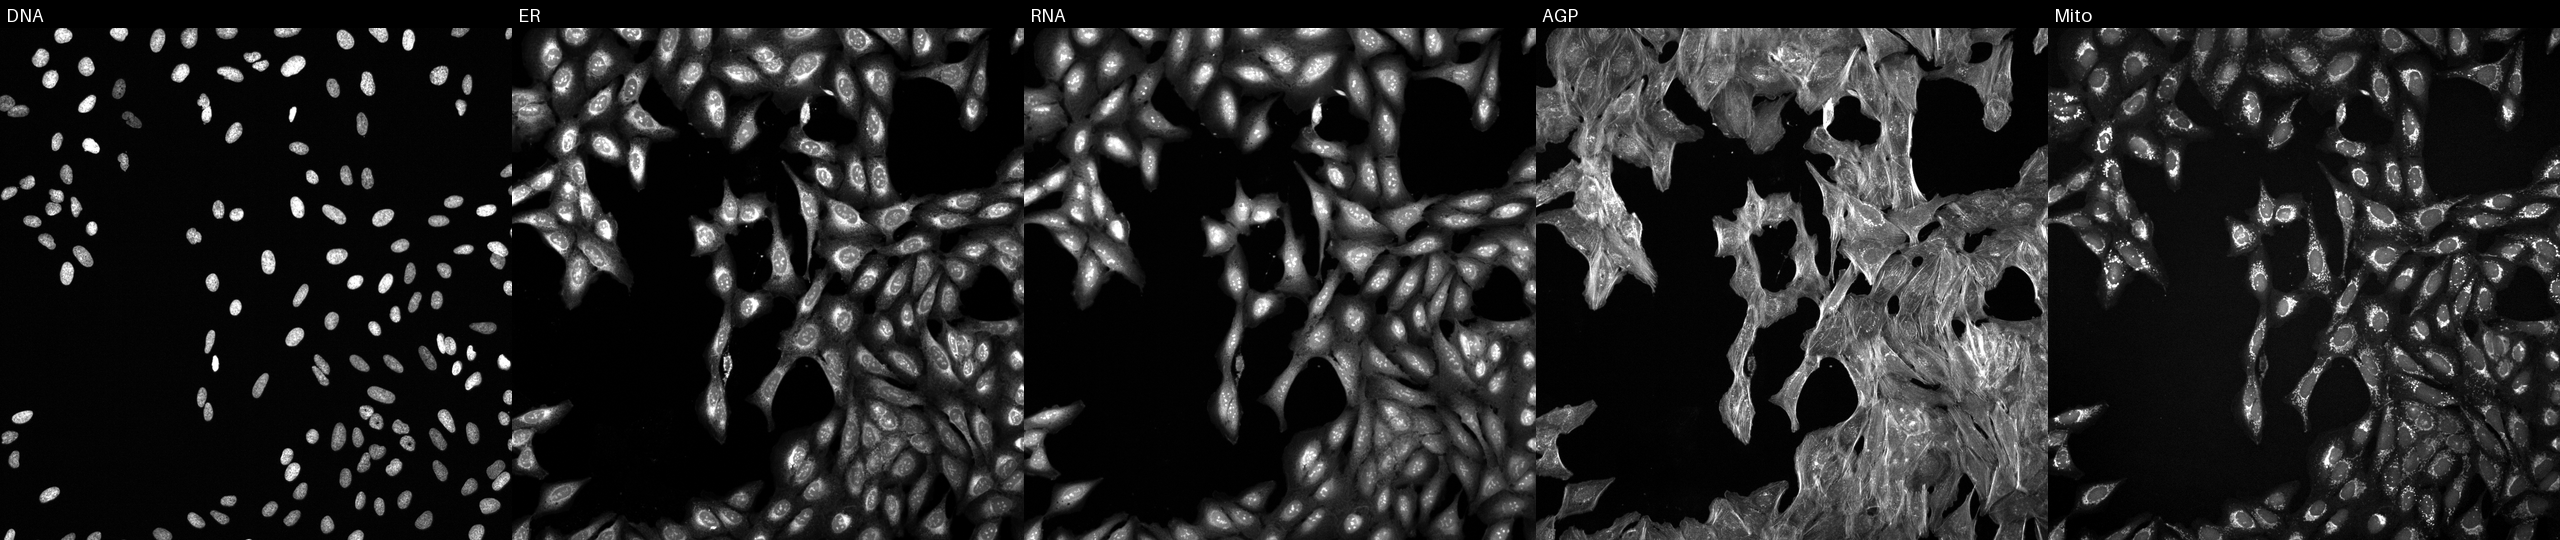
Five-channel Cell Painting image of U2OS cells treated with a small-molecule compound (InChIKey MVXOEPUXIKNFPA-UHFFFAOYSA-N) (JUMP id JCP2022_056886). Channels (left→right): DNA, ER, RNA, AGP, and Mito.